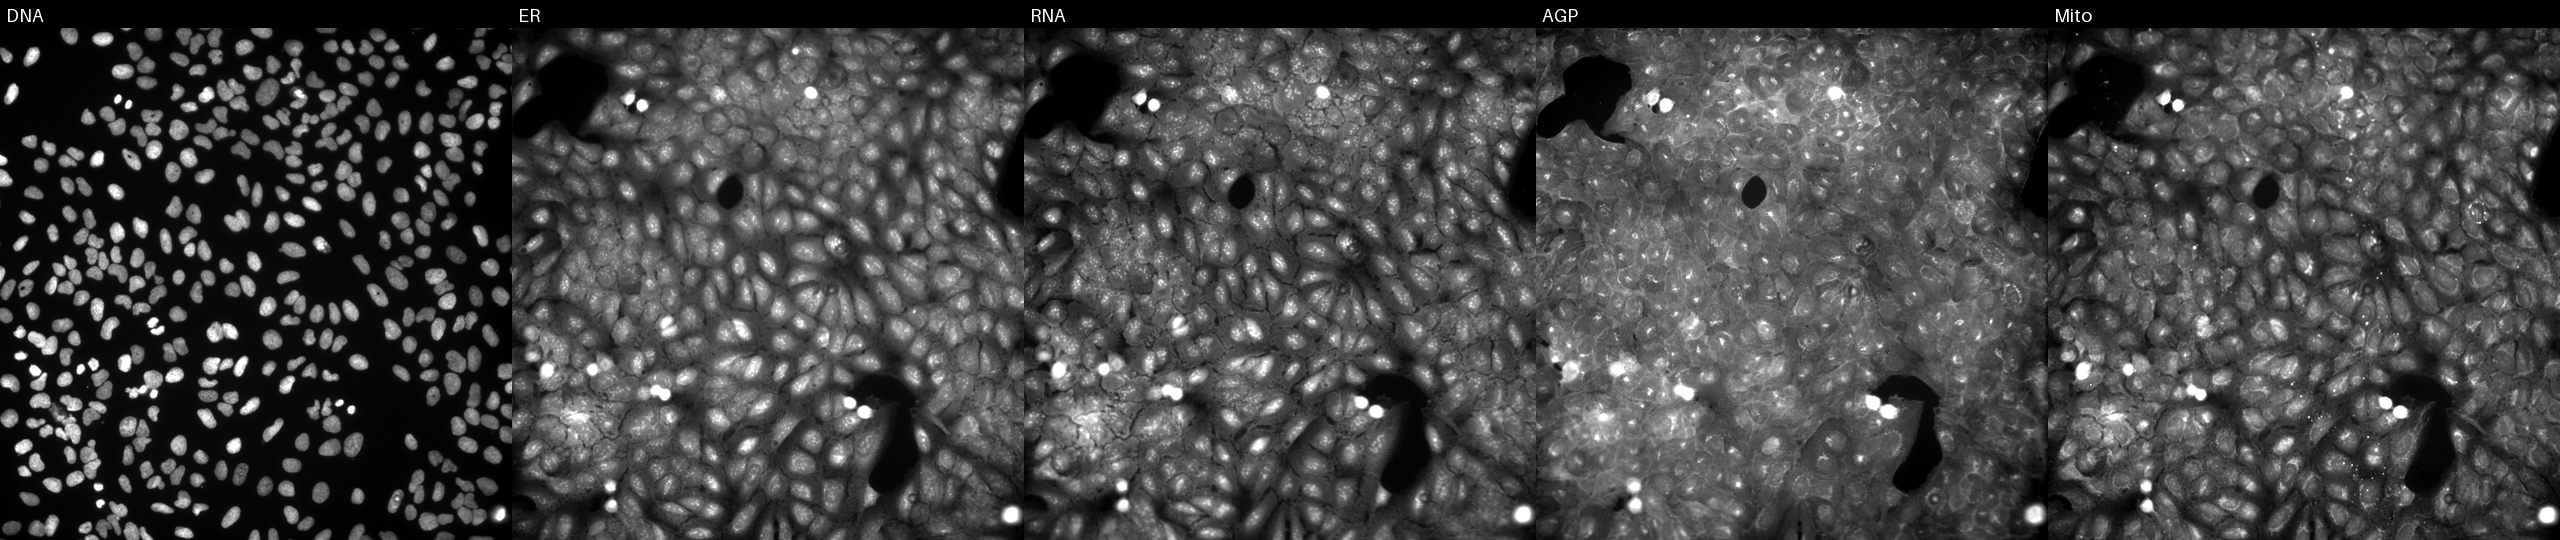
High-content fluorescence microscopy (Cell Painting). Cell line: U2OS. Perturbation: treated with a small-molecule compound (InChIKey GNWKHWLRRJFWMB-UHFFFAOYSA-N). The five panels, left to right, show Hoechst 33342, concanavalin A, SYTO 14, phalloidin and WGA, MitoTracker. Source 9, plate GR00003381, well V27.